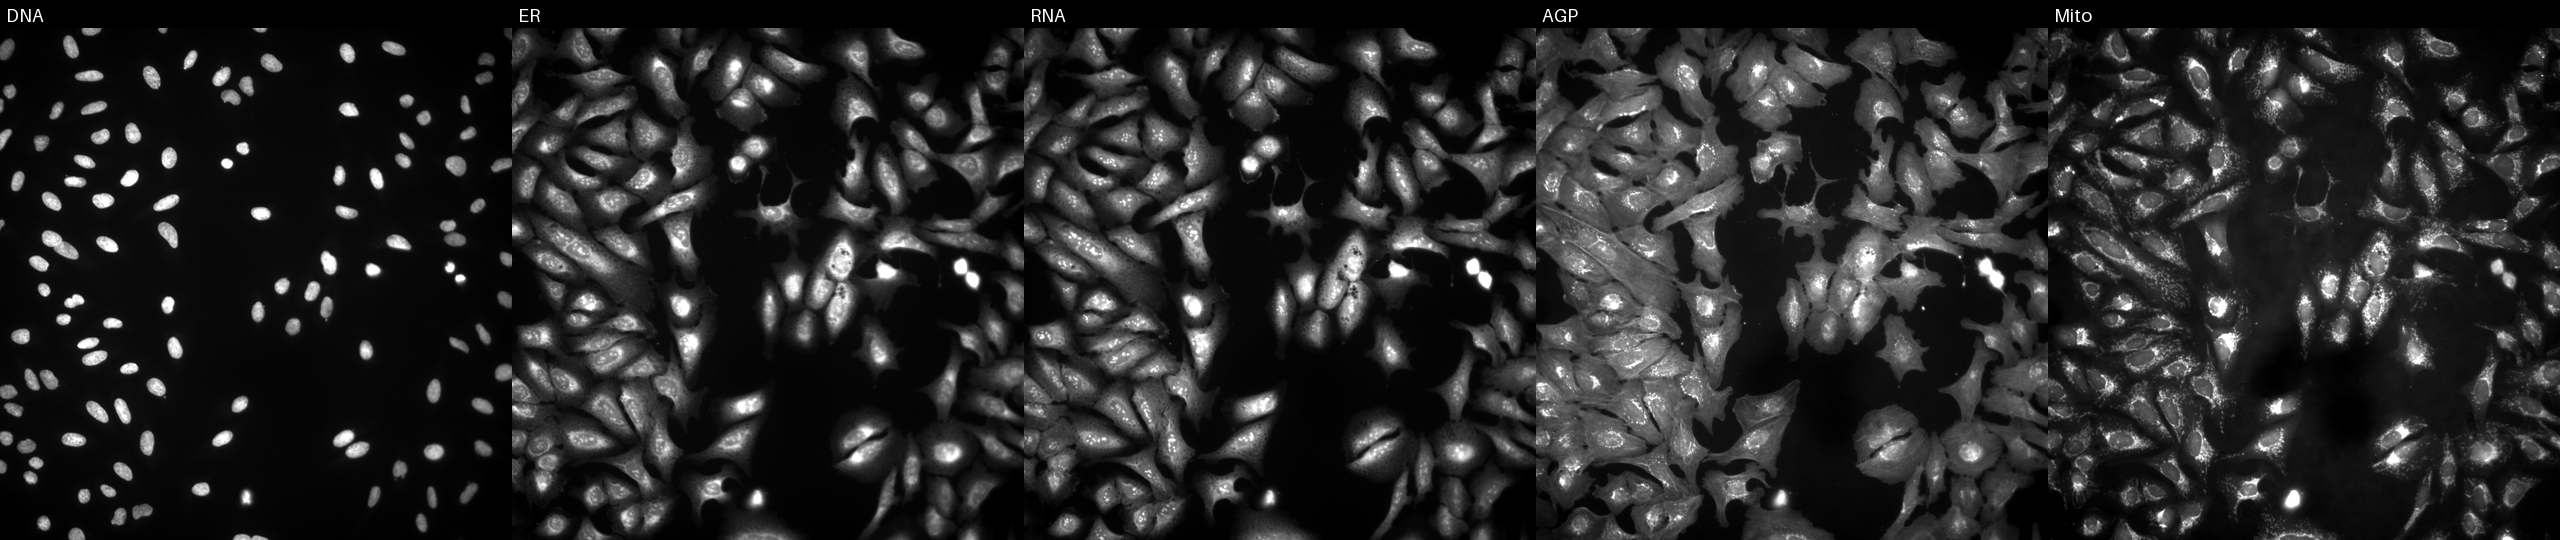
JUMP Cell Painting — ORF plate. U2OS cells in an empty control well (no perturbation). The five panels, left to right, show DNA (nuclei); ER (endoplasmic reticulum); RNA (nucleoli and cytoplasmic RNA); AGP (actin cytoskeleton, Golgi, and plasma membrane); Mito (mitochondria). Source 4, plate BR00124790, well O21.